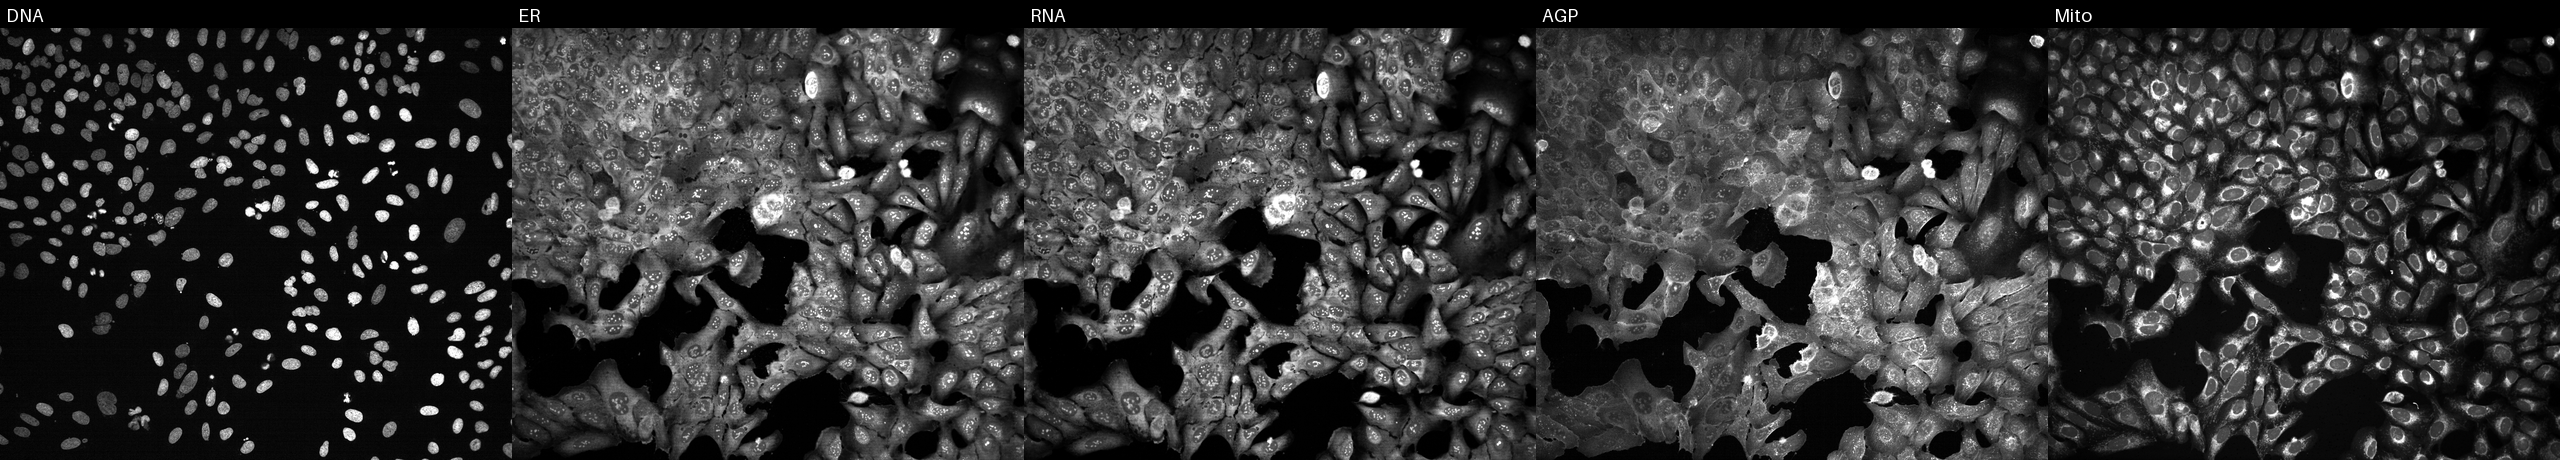
Five-channel Cell Painting image of U2OS cells following CRISPR knockout of ADAM15 (JUMP id JCP2022_800168). From left to right: Hoechst 33342, concanavalin A, SYTO 14, phalloidin and WGA, MitoTracker.